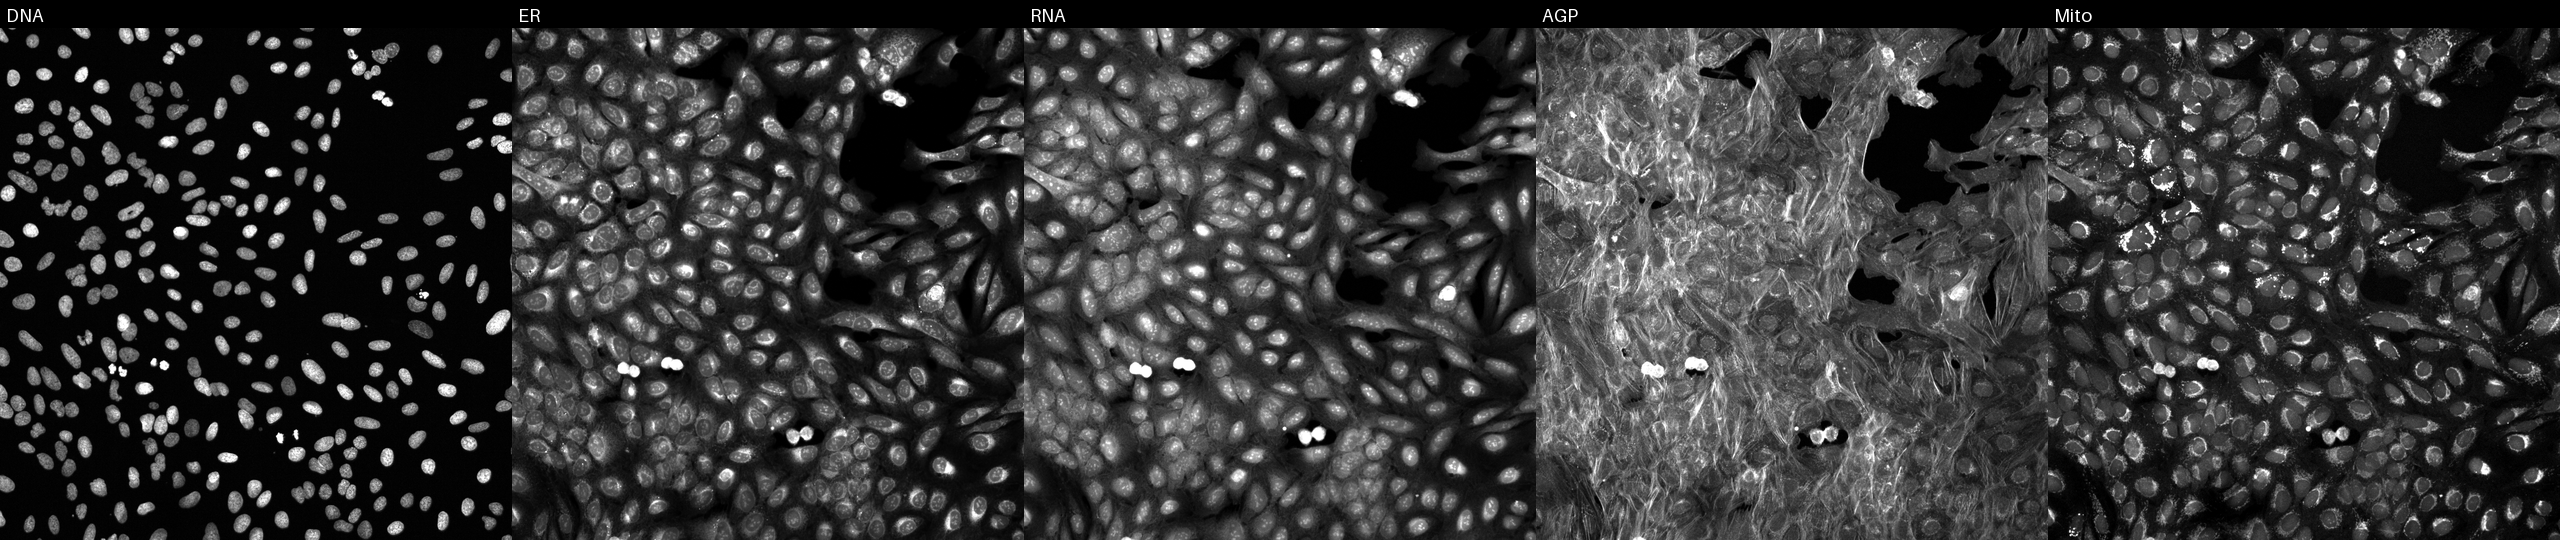
This image strip shows the five Cell Painting channels for a single field of U2OS cells perturbed with a small-molecule compound. Panels show, left to right, DNA (nuclei); ER (endoplasmic reticulum); RNA (nucleoli and cytoplasmic RNA); AGP (actin cytoskeleton, Golgi, and plasma membrane); Mito (mitochondria).